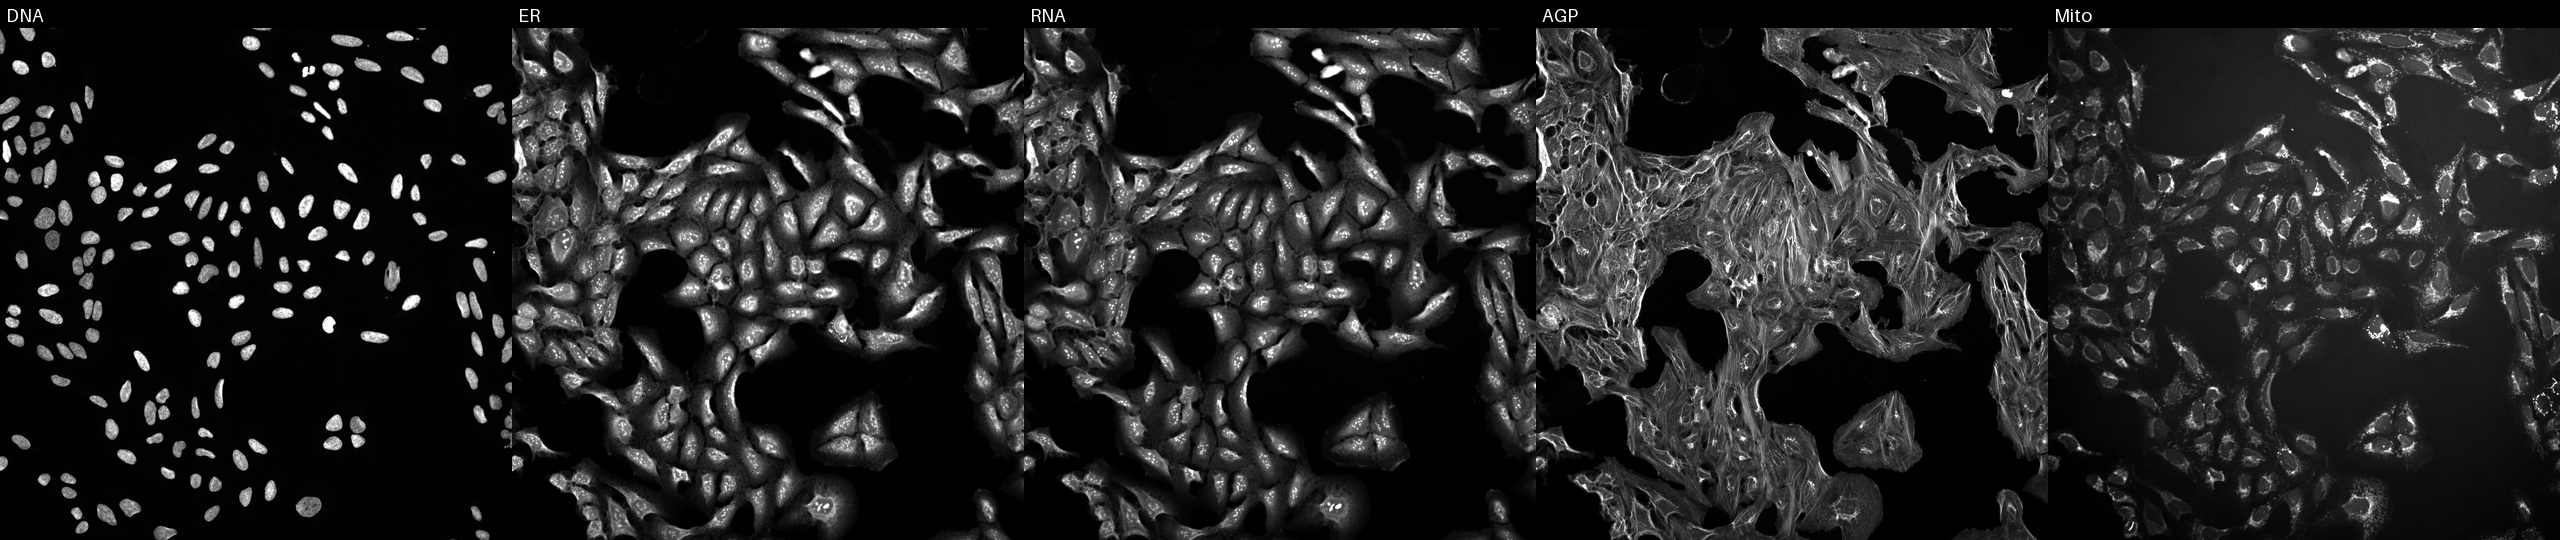
Panels show, left to right, DNA (nuclei); ER (endoplasmic reticulum); RNA (nucleoli and cytoplasmic RNA); AGP (actin cytoskeleton, Golgi, and plasma membrane); Mito (mitochondria). U2OS osteosarcoma cells exposed to DMSO alone as a negative control. Cell Painting assay, JUMP-CP dataset.